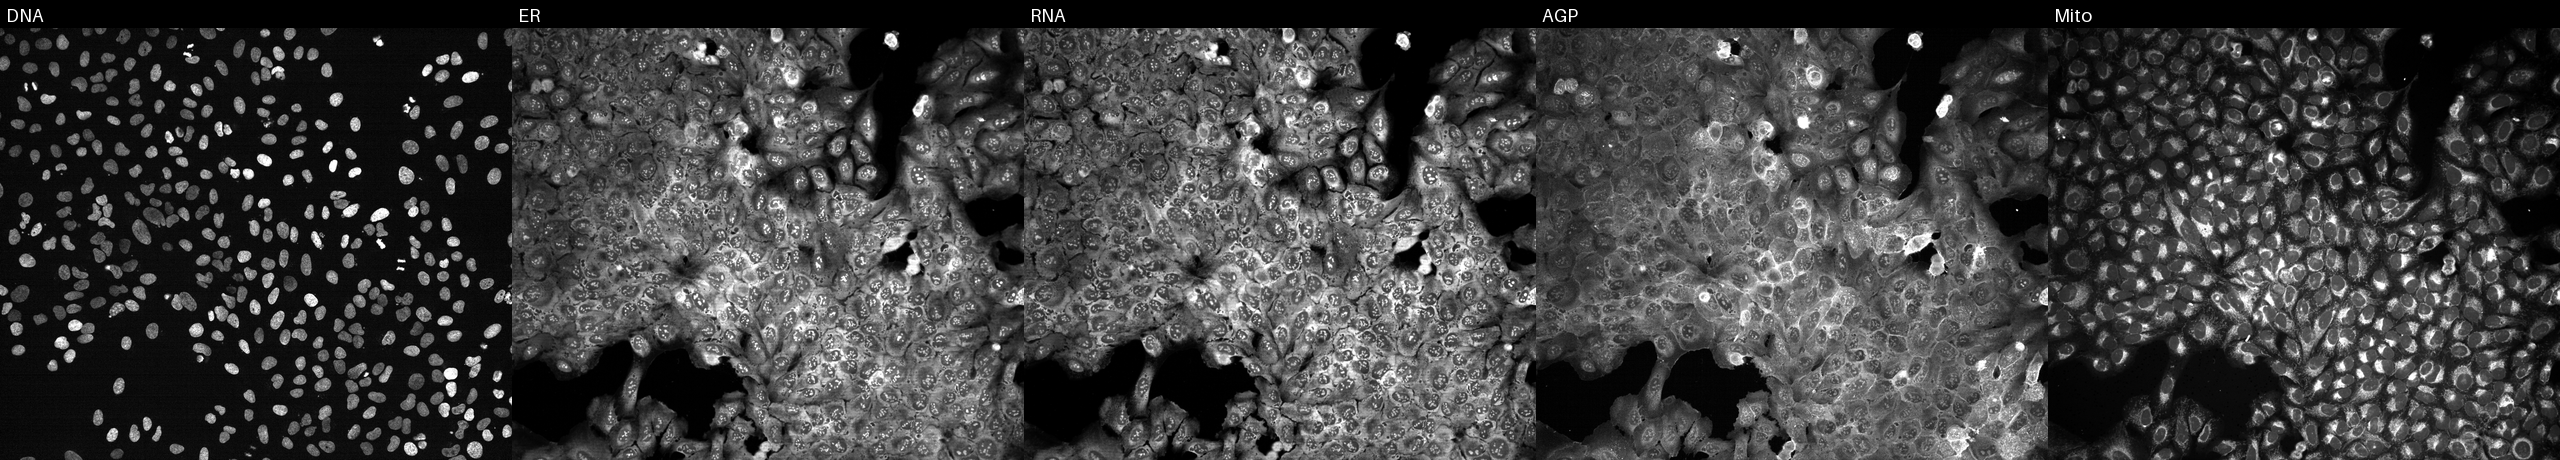
Five-channel Cell Painting image of U2OS cells with RELT knocked out by CRISPR. Channels (left→right): Hoechst 33342, concanavalin A, SYTO 14, phalloidin and WGA, MitoTracker. Source 13, plate CP-CC9-R4-03, well A13.